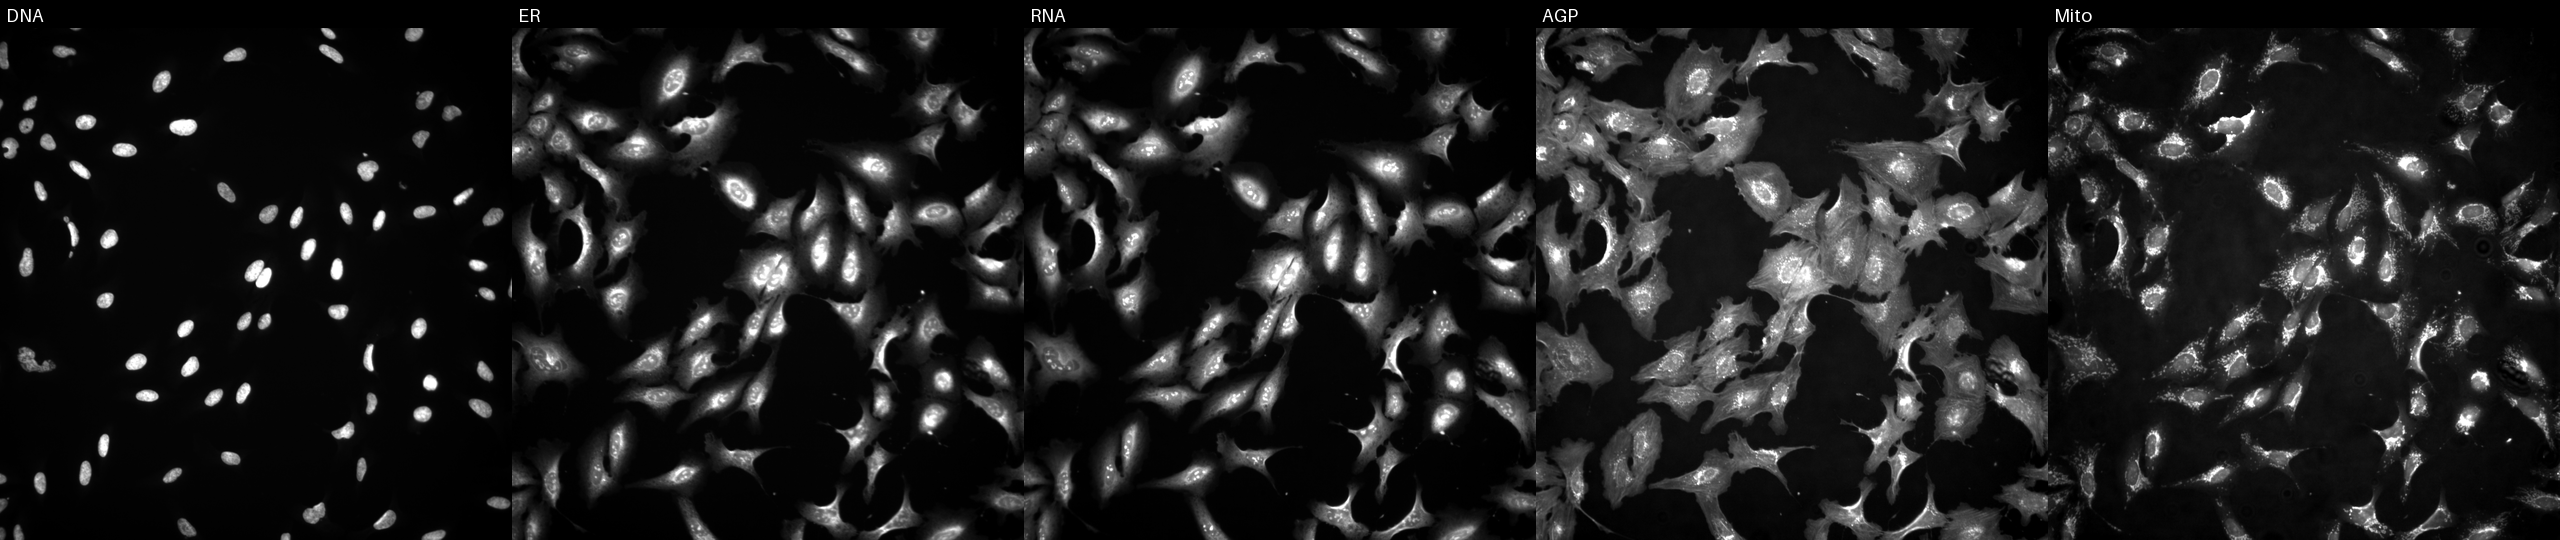
Five-channel Cell Painting image of U2OS cells transduced with an ORF construct for PKMYT1. From left to right: DNA, ER, RNA, AGP, and Mito. Source 4, plate BR00123945, well I24.